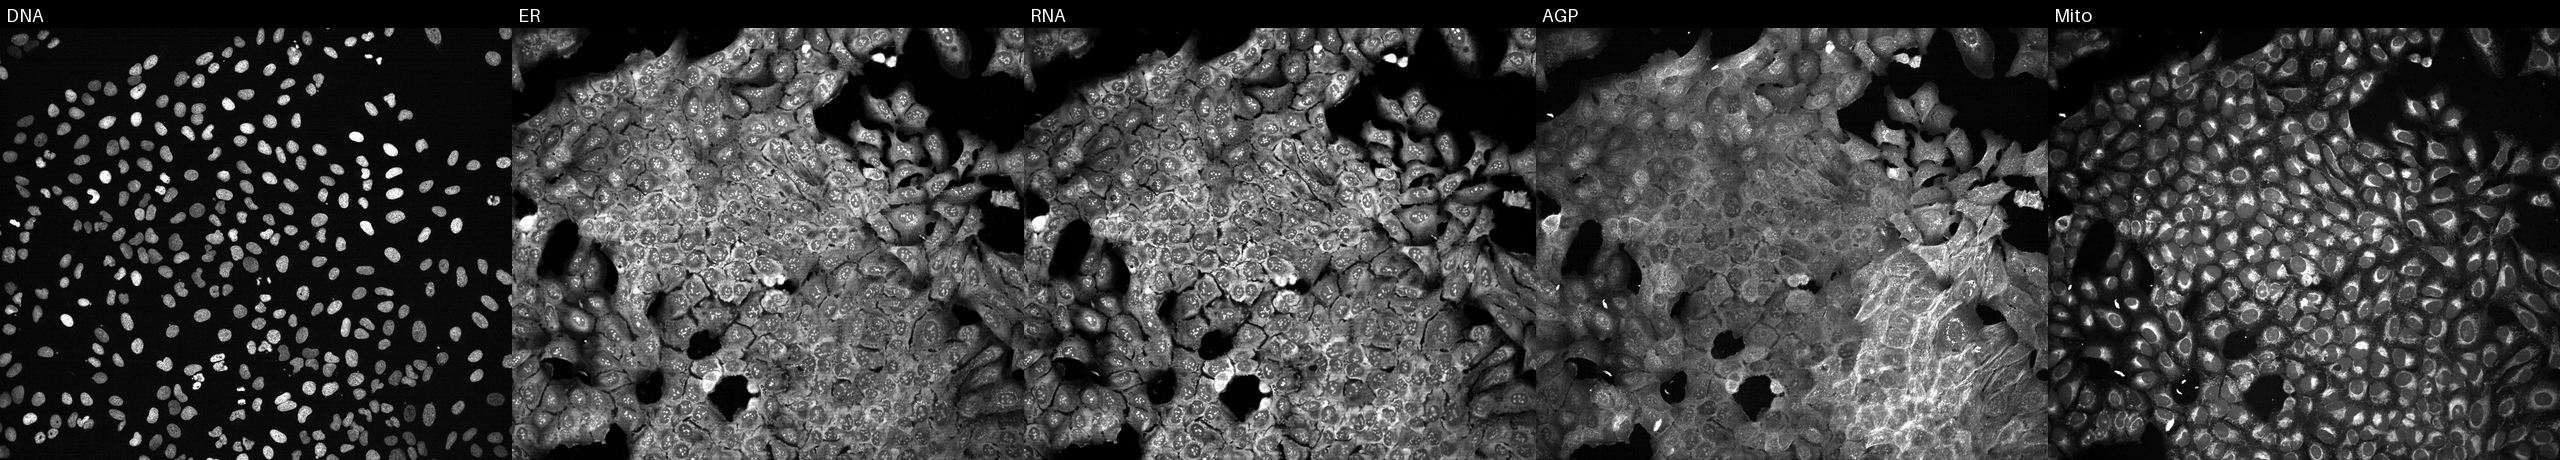
Five-channel Cell Painting image of U2OS cells with ELOVL6 knocked out by CRISPR (JUMP id JCP2022_802101). The five panels, left to right, show Hoechst 33342, concanavalin A, SYTO 14, phalloidin and WGA, MitoTracker.